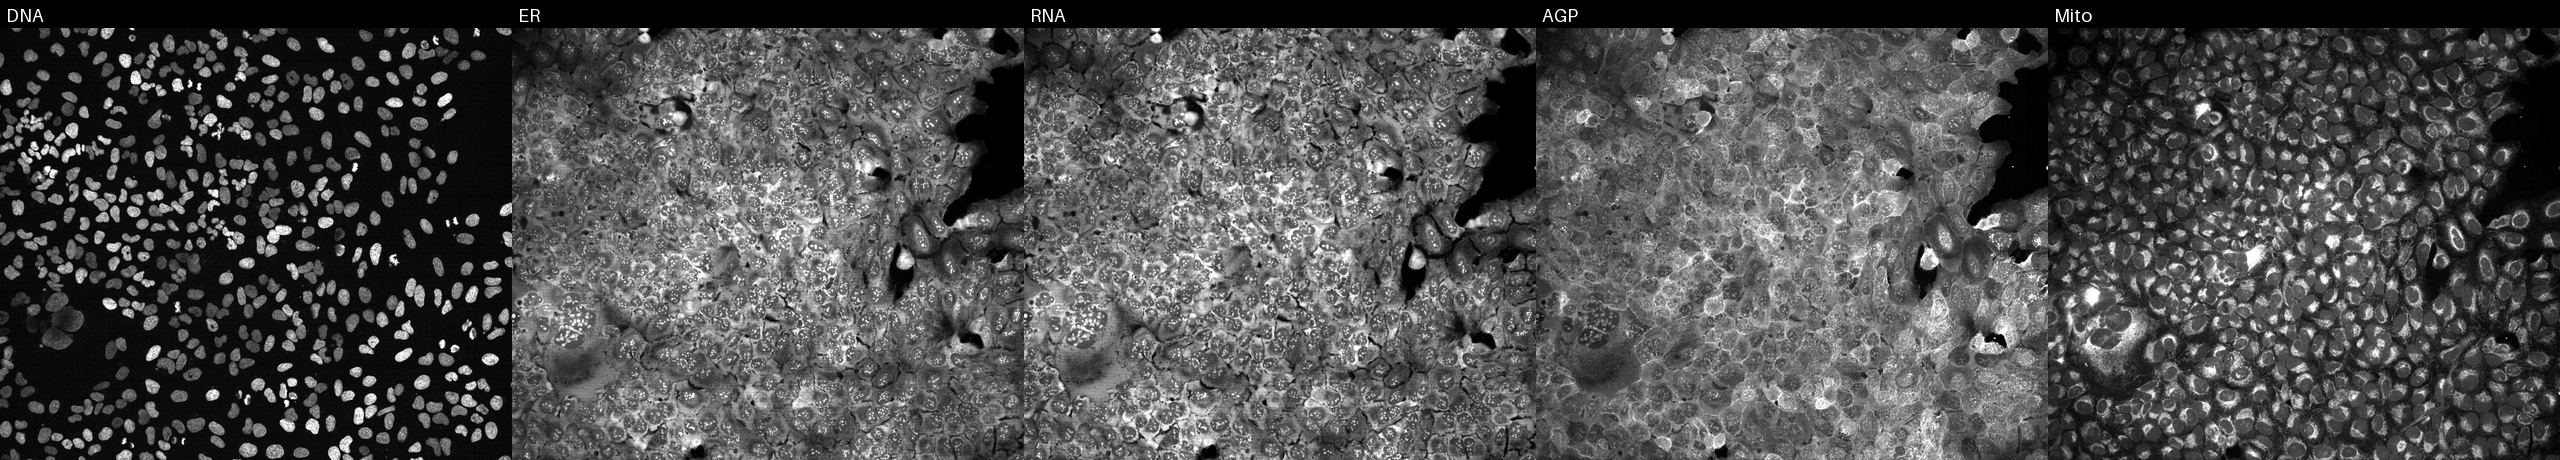
JUMP Cell Painting — CRISPR plate. U2OS cells CRISPR-edited to disrupt SLC2A3. The five panels, left to right, show DNA, ER, RNA, AGP, and Mito. Source 13, plate CP-CC9-R4-04, well C18.